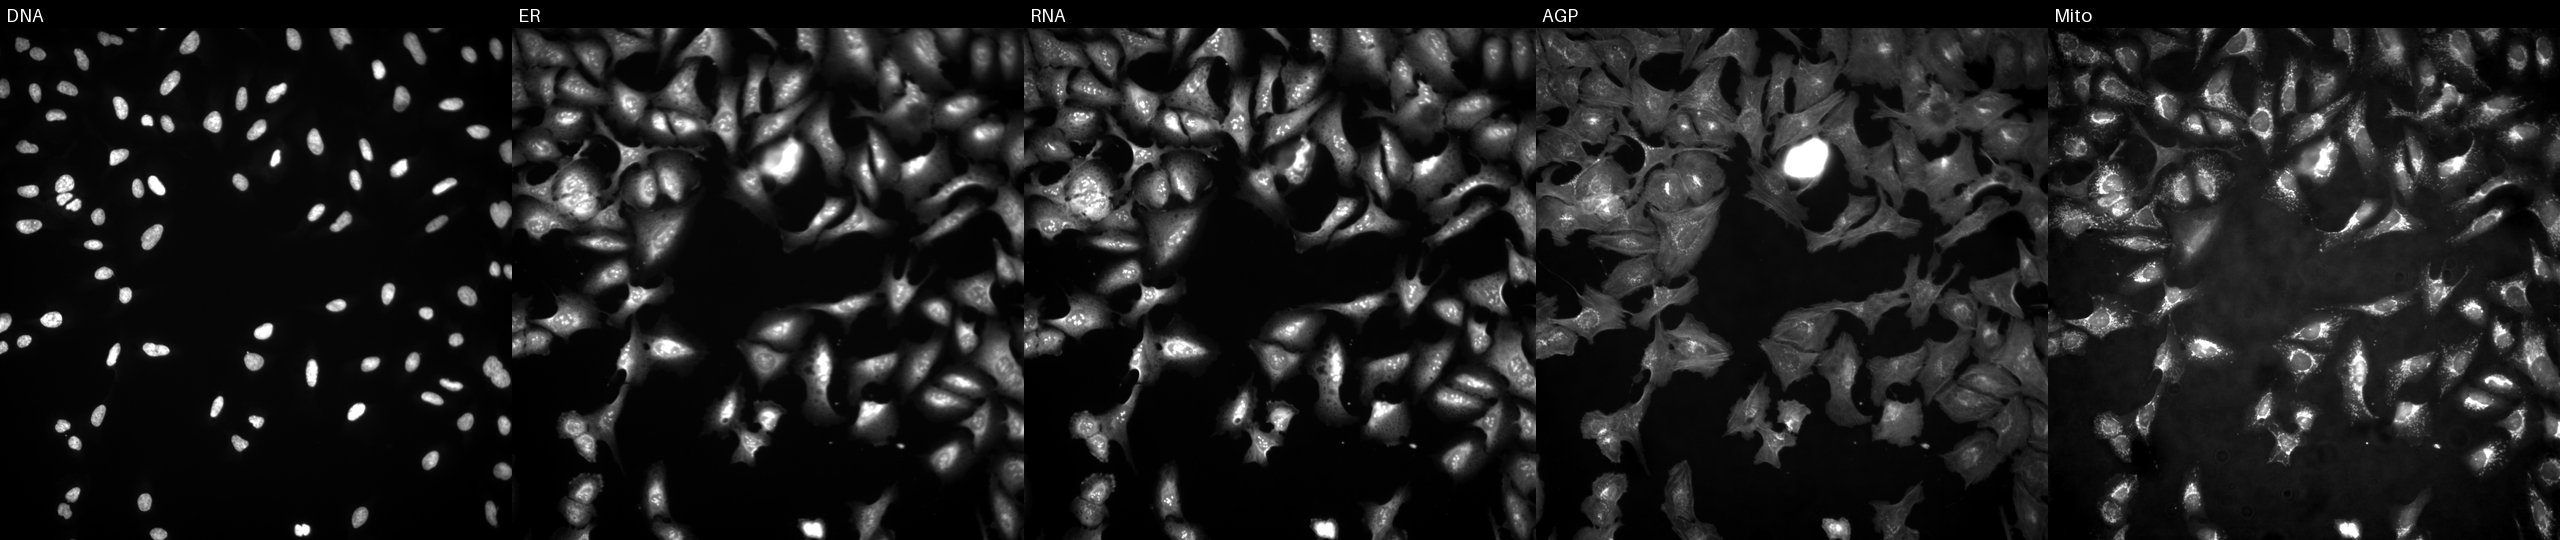
This image strip shows the five Cell Painting channels for a single field of U2OS cells with UBA7 overexpressed (ORF). Channels (left→right): DNA, ER, RNA, AGP, and Mito. Source 4, plate BR00124784, well C19.